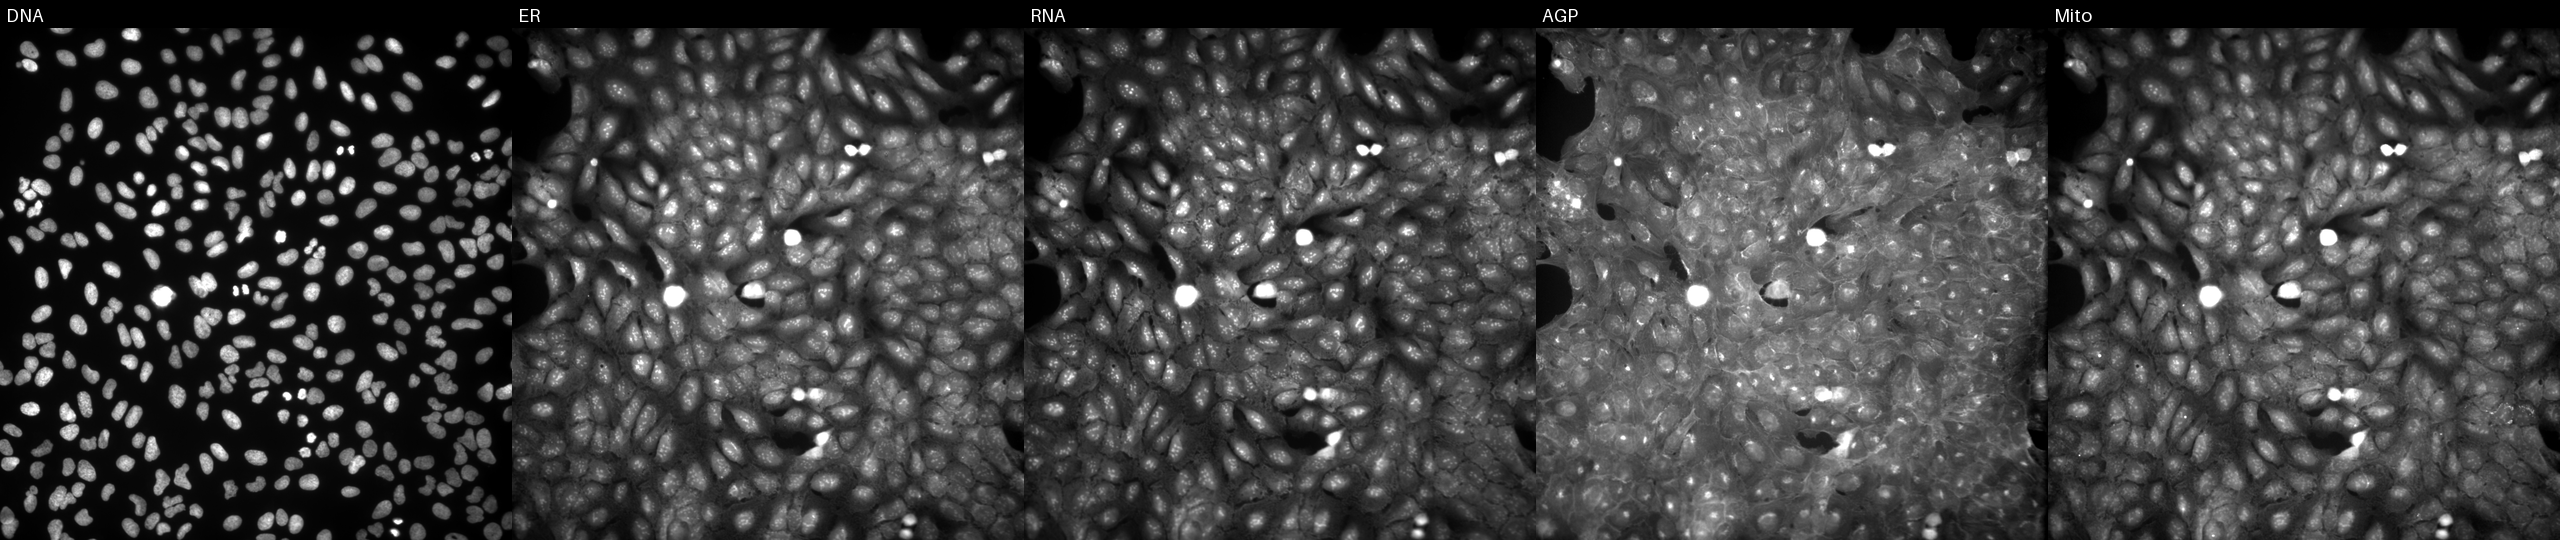
U2OS cells, Cell Painting assay, exposed to DMSO alone as a negative control (JUMP id JCP2022_033924). Panels show, left to right, Hoechst 33342, concanavalin A, SYTO 14, phalloidin and WGA, MitoTracker. Each panel is percentile-stretched 16-bit fluorescence.